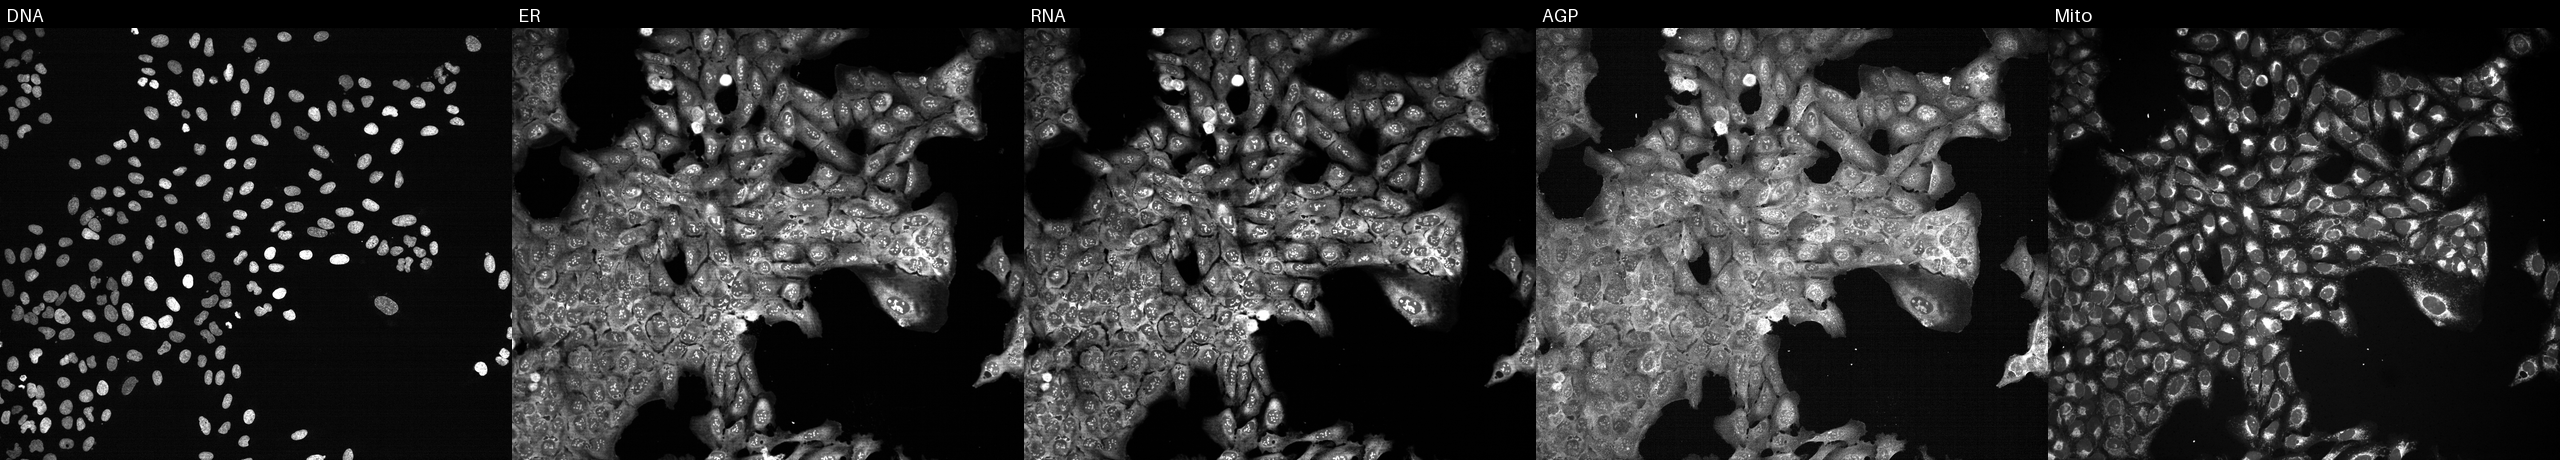
Five-channel Cell Painting image of U2OS cells with GPX1 knocked out by CRISPR (JUMP id JCP2022_802882). Channels (left→right): DNA, ER, RNA, AGP, and Mito. Source 13, plate CP-CC9-R3-02, well O06.